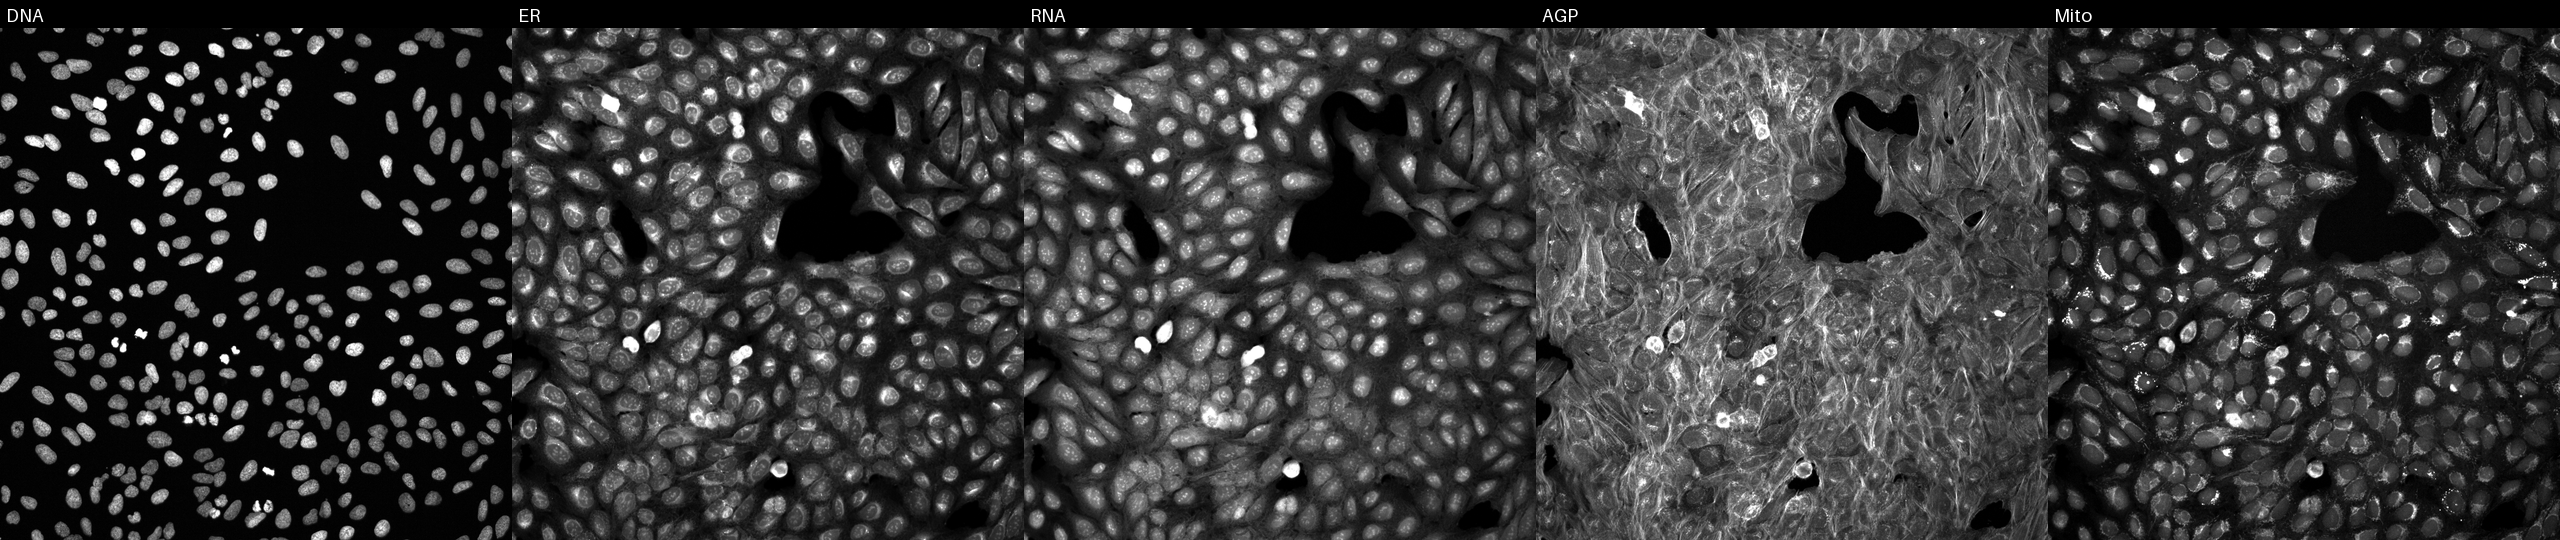
High-content fluorescence microscopy (Cell Painting). Cell line: U2OS. Perturbation: treated with DMSO vehicle only (negative control). Channels (left→right): Hoechst 33342, concanavalin A, SYTO 14, phalloidin and WGA, MitoTracker.